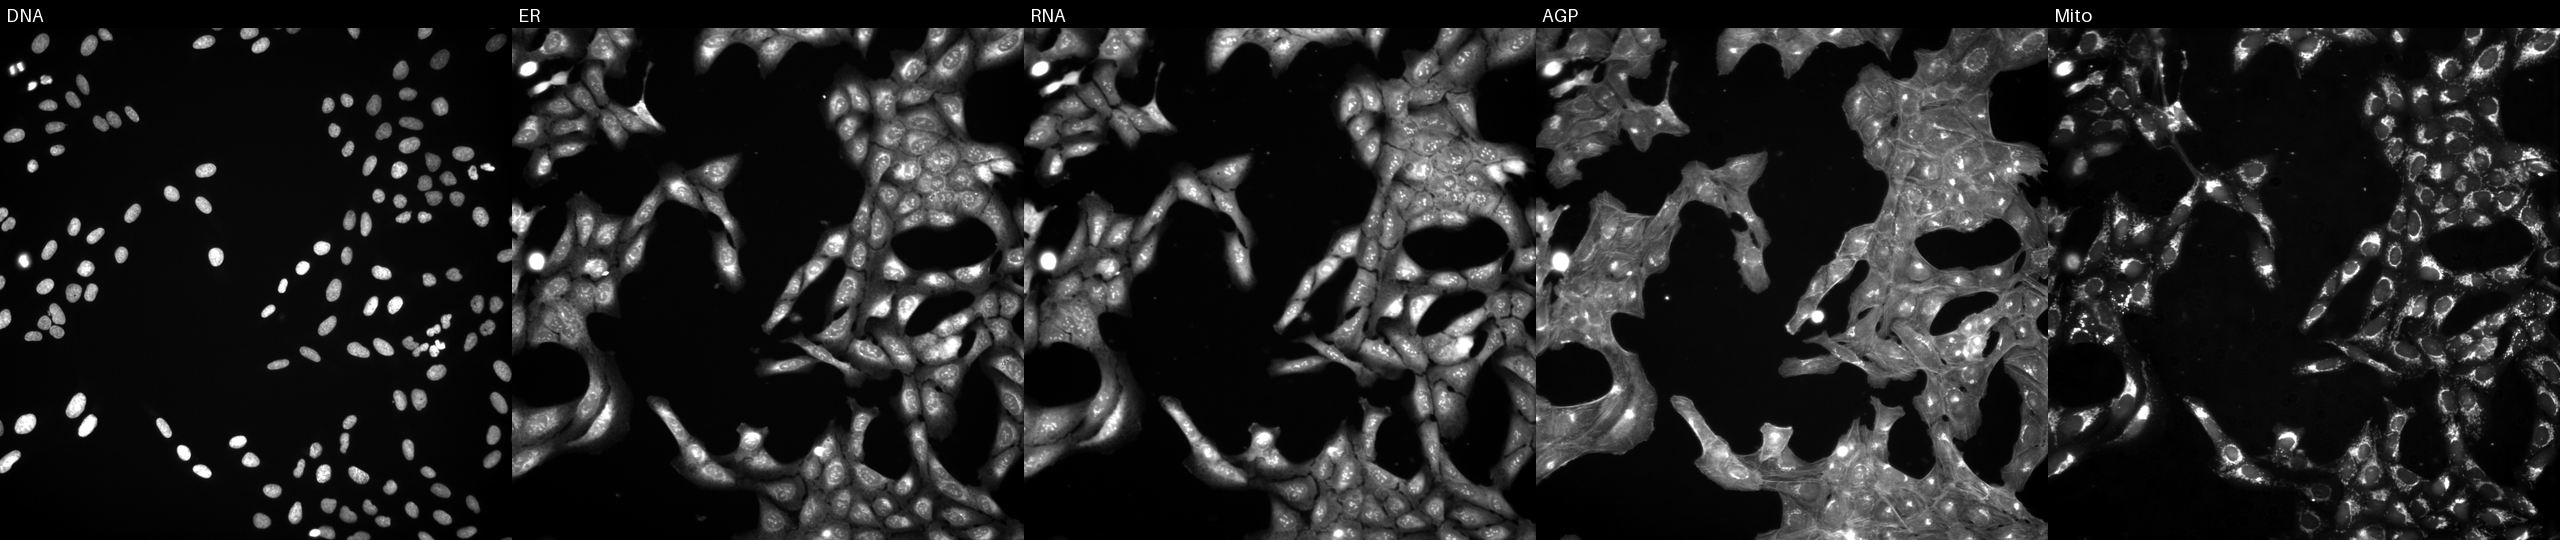
U2OS cells, Cell Painting assay, treated with DMSO vehicle only (negative control). The five panels, left to right, show DNA, ER, RNA, AGP, and Mito. Each panel is percentile-stretched 16-bit fluorescence. Source 3, plate BR5867b3, well E02.